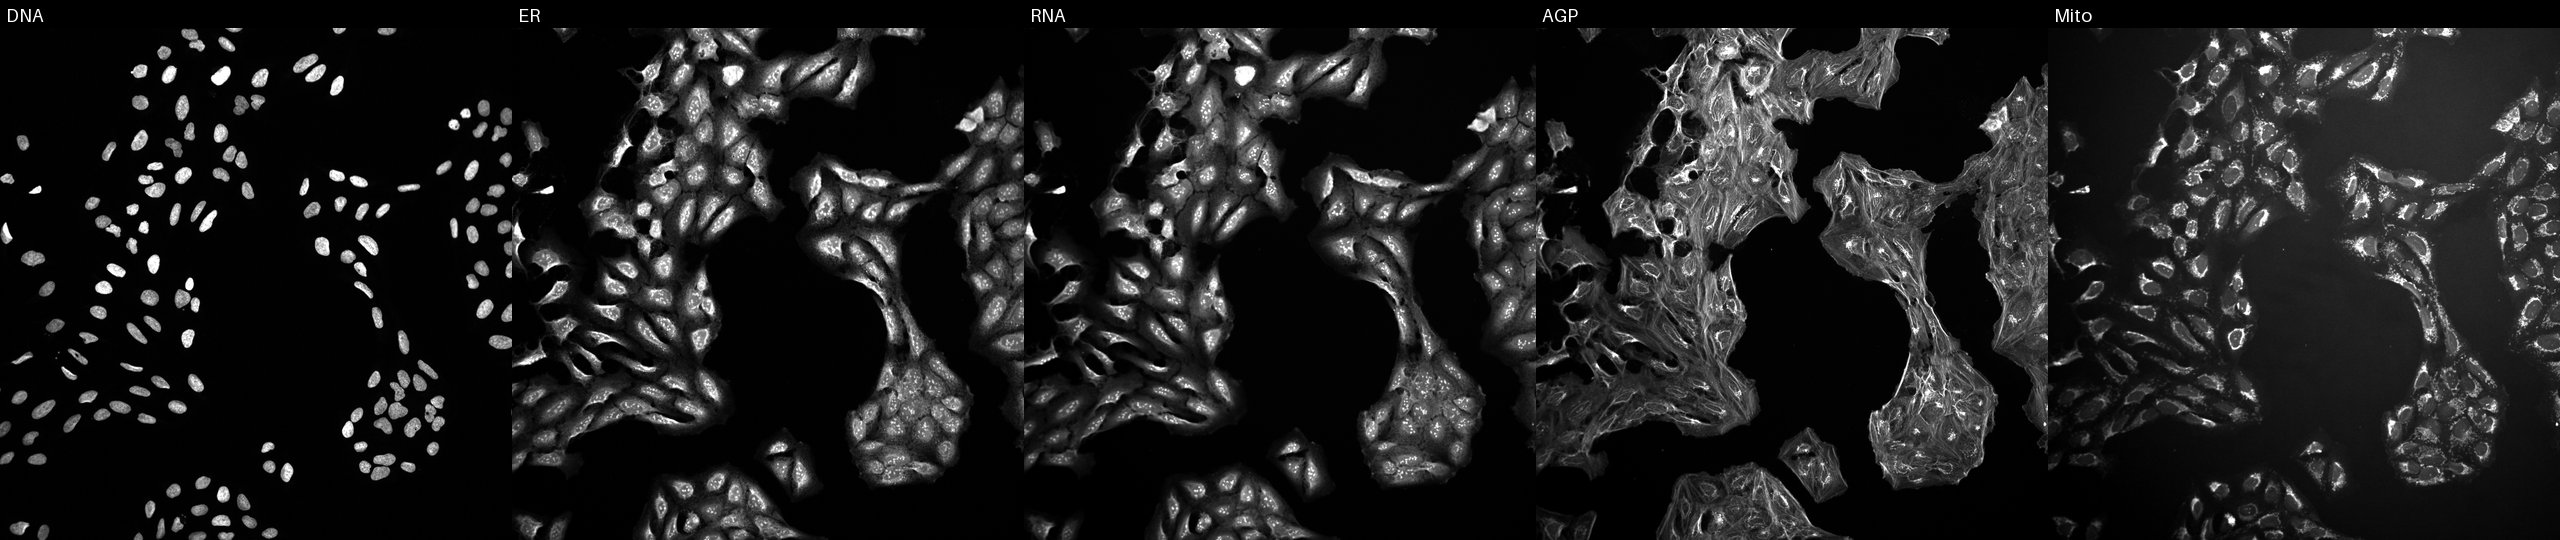
The five panels, left to right, show DNA, ER, RNA, AGP, and Mito. U2OS osteosarcoma cells treated with DMSO vehicle only (negative control) (JUMP id JCP2022_033924). Cell Painting assay, JUMP-CP dataset. Source 10, plate Dest210726-160150, well D18.